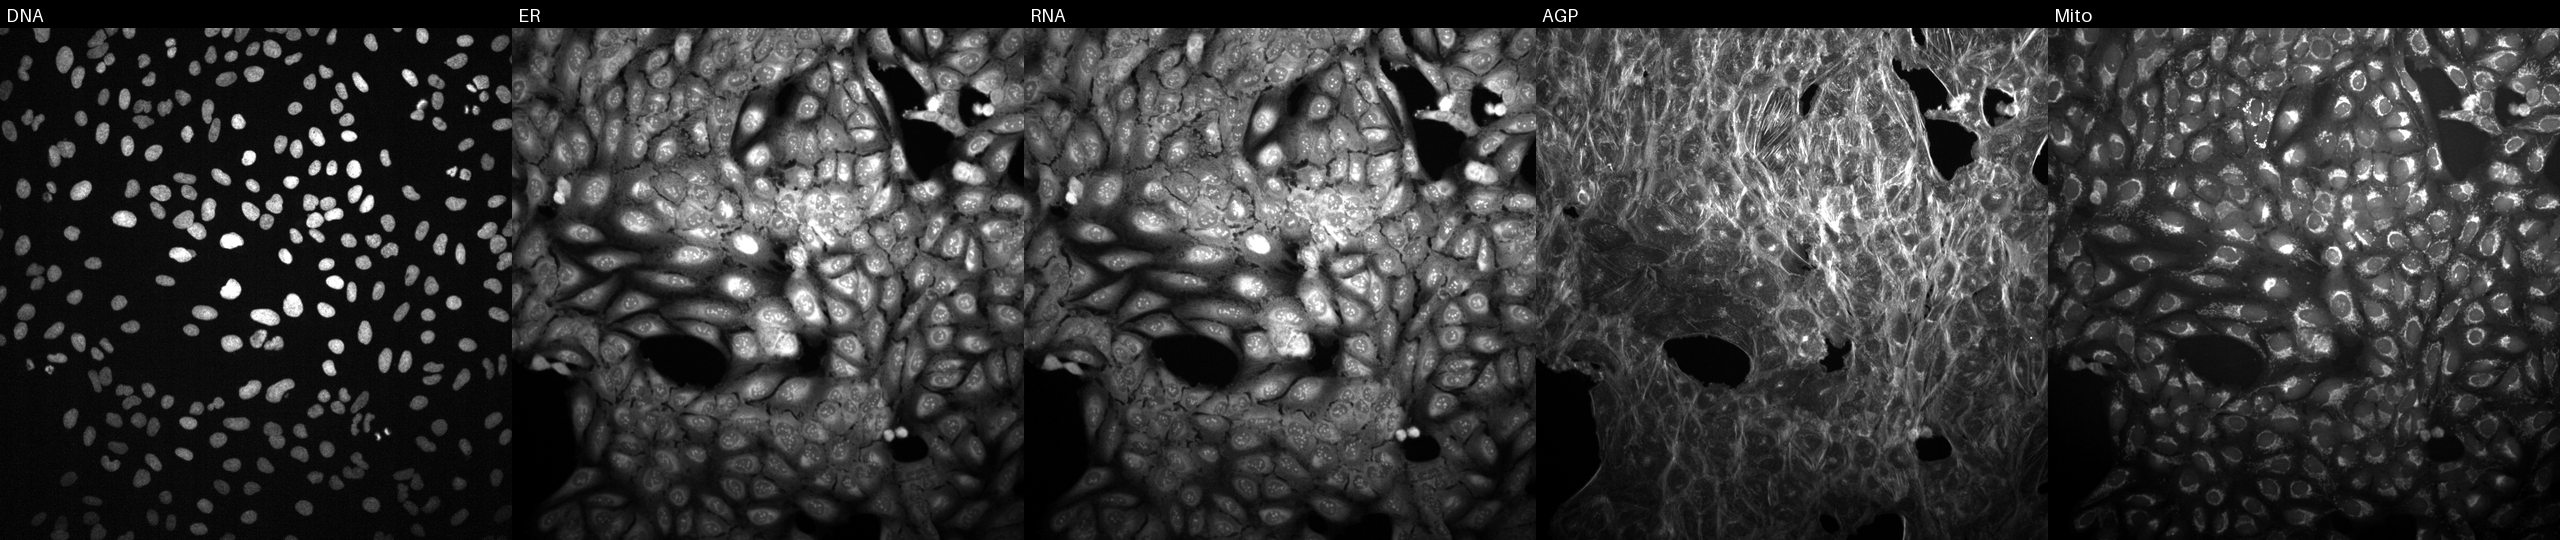
JUMP Cell Painting — TARGET2 plate. U2OS cells exposed to a small-molecule compound (InChIKey ZNNLBTZKUZBEKO-UHFFFAOYSA-N) [SMILES: COc1ccc(Cl)cc1C(=O)NCCc1ccc(S(=O)(=O)NC(=O)NC2CCCCC2)cc1] (JUMP id JCP2022_114461). Channels (left→right): Hoechst 33342, concanavalin A, SYTO 14, phalloidin and WGA, MitoTracker. Source 2, plate 1053597936, well O15.